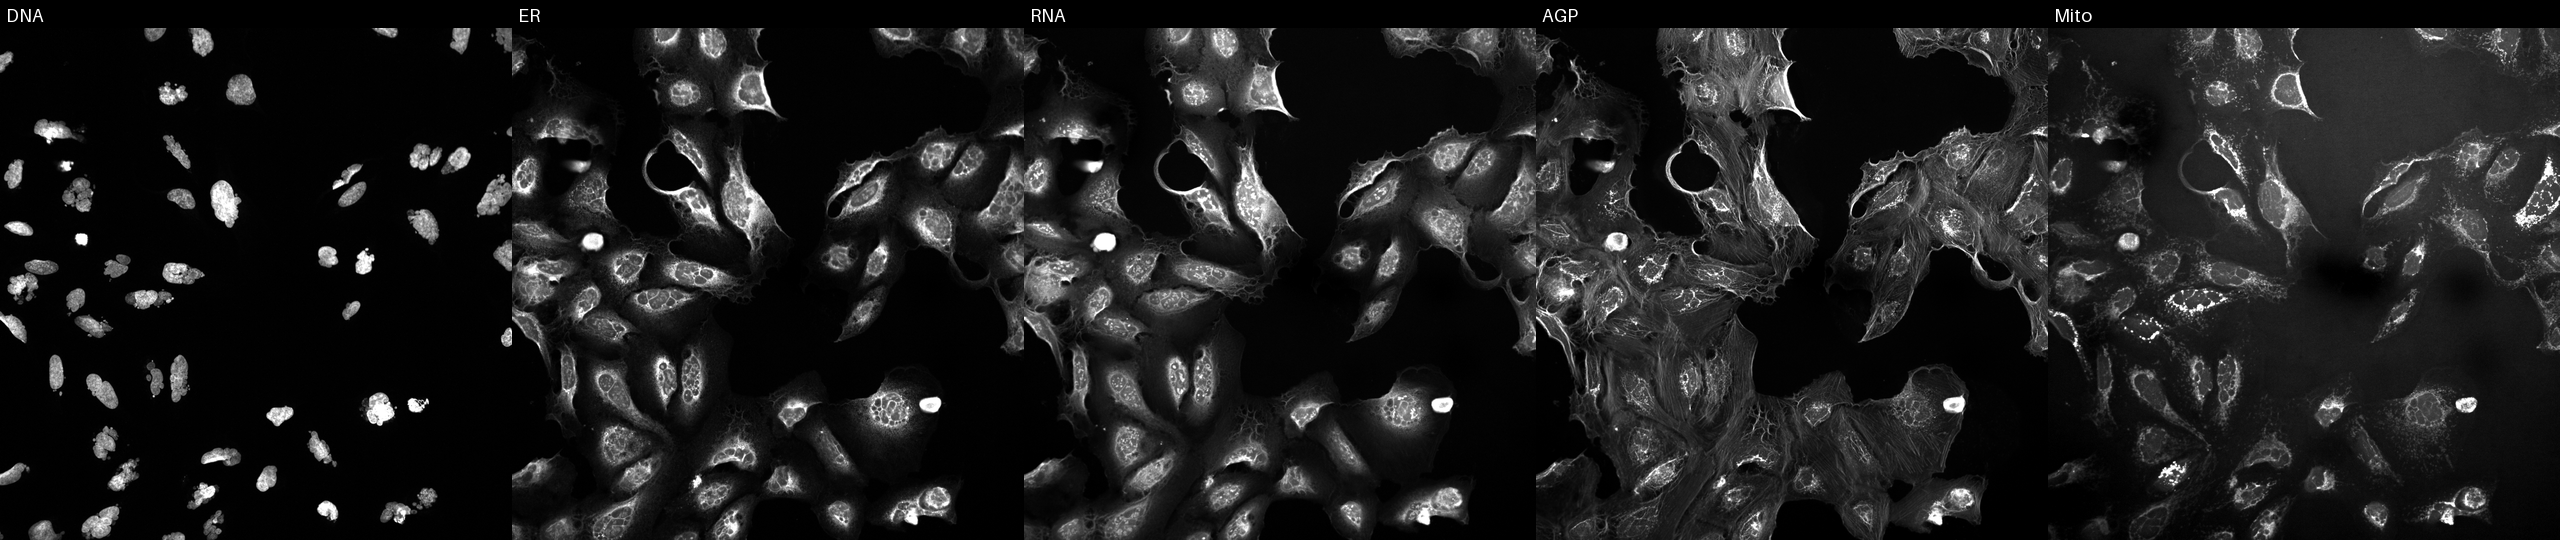
This image strip shows the five Cell Painting channels for a single field of U2OS cells exposed to the positive-control compound AMG900. Channels (left→right): DNA, ER, RNA, AGP, and Mito.